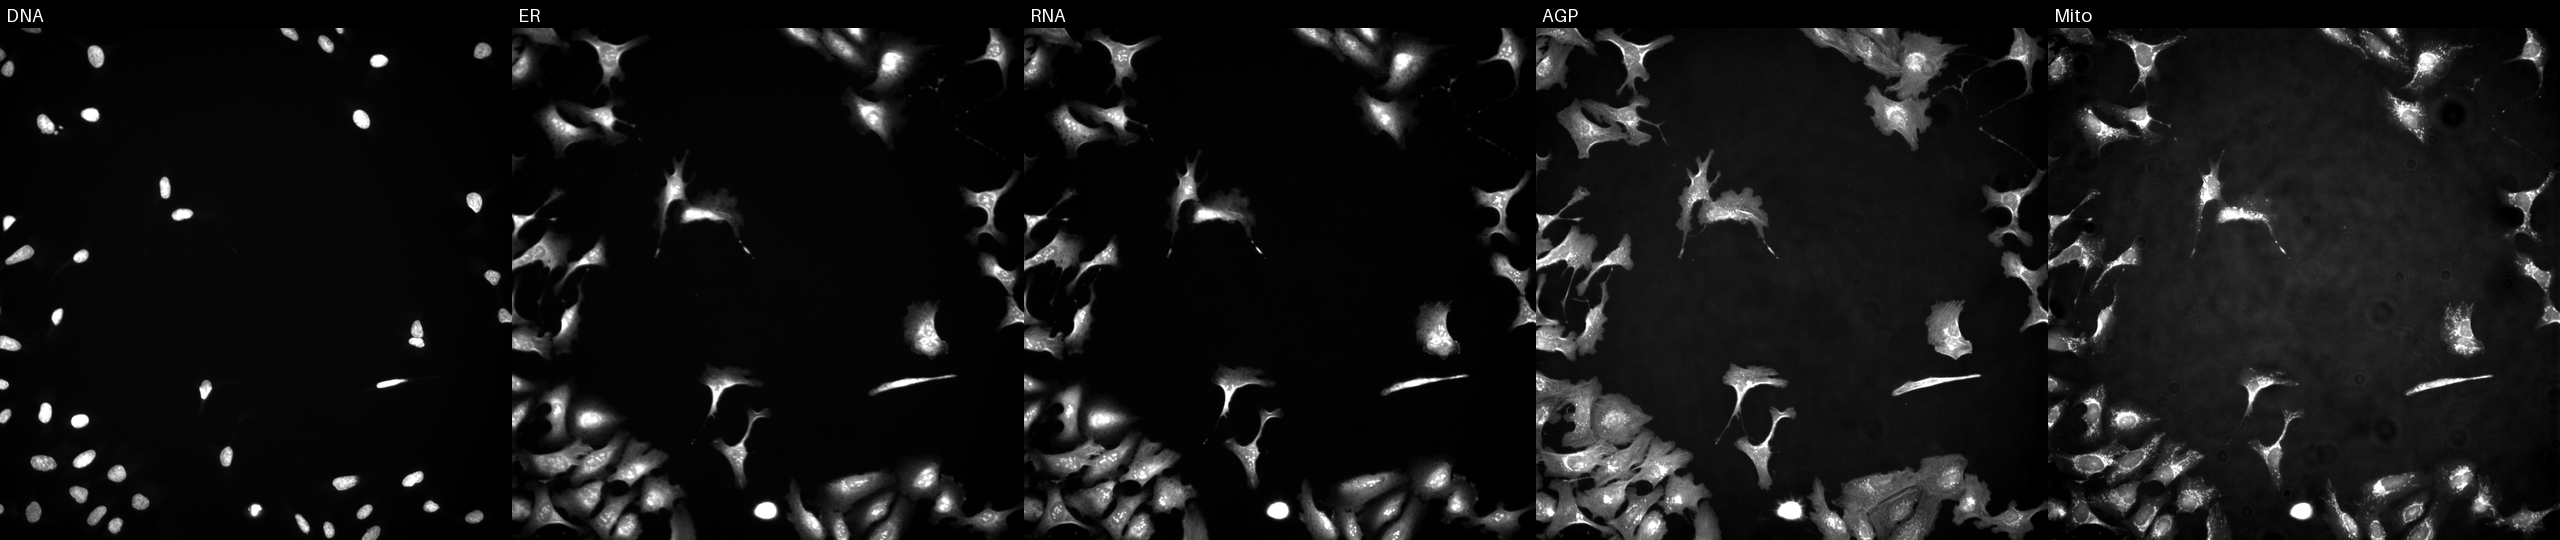
Five-channel Cell Painting image of U2OS cells transduced with an ORF construct for DAPK3 (JUMP id JCP2022_913642). Panels show, left to right, DNA (nuclei); ER (endoplasmic reticulum); RNA (nucleoli and cytoplasmic RNA); AGP (actin cytoskeleton, Golgi, and plasma membrane); Mito (mitochondria).